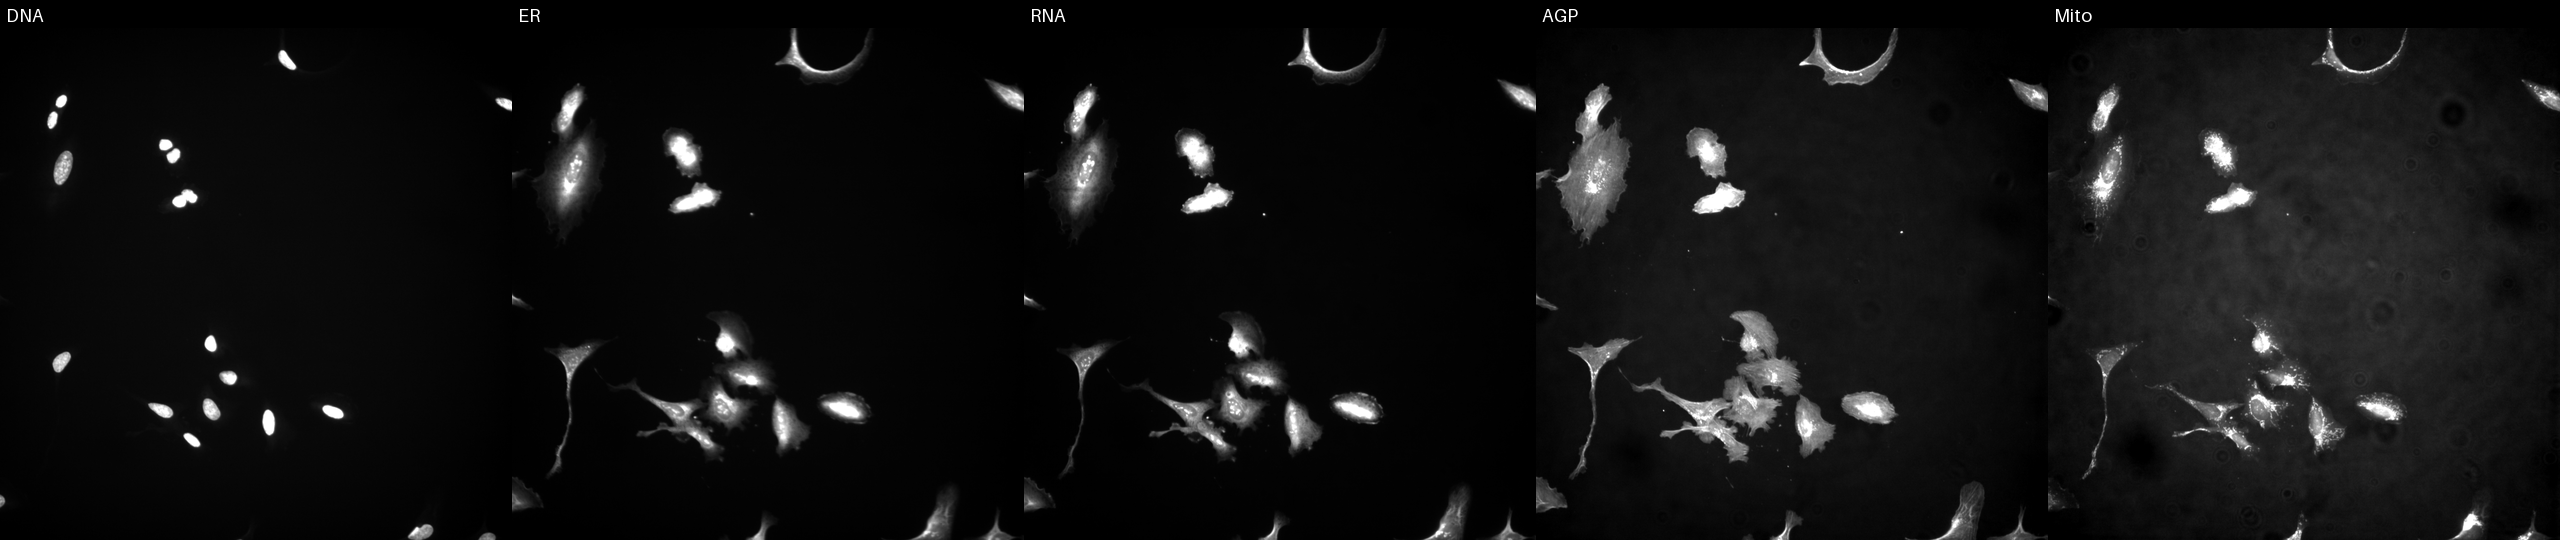
JUMP Cell Painting — ORF plate. U2OS cells overexpressing MSH2 via ORF transduction (JUMP id JCP2022_900968). Channels (left→right): Hoechst 33342, concanavalin A, SYTO 14, phalloidin and WGA, MitoTracker.